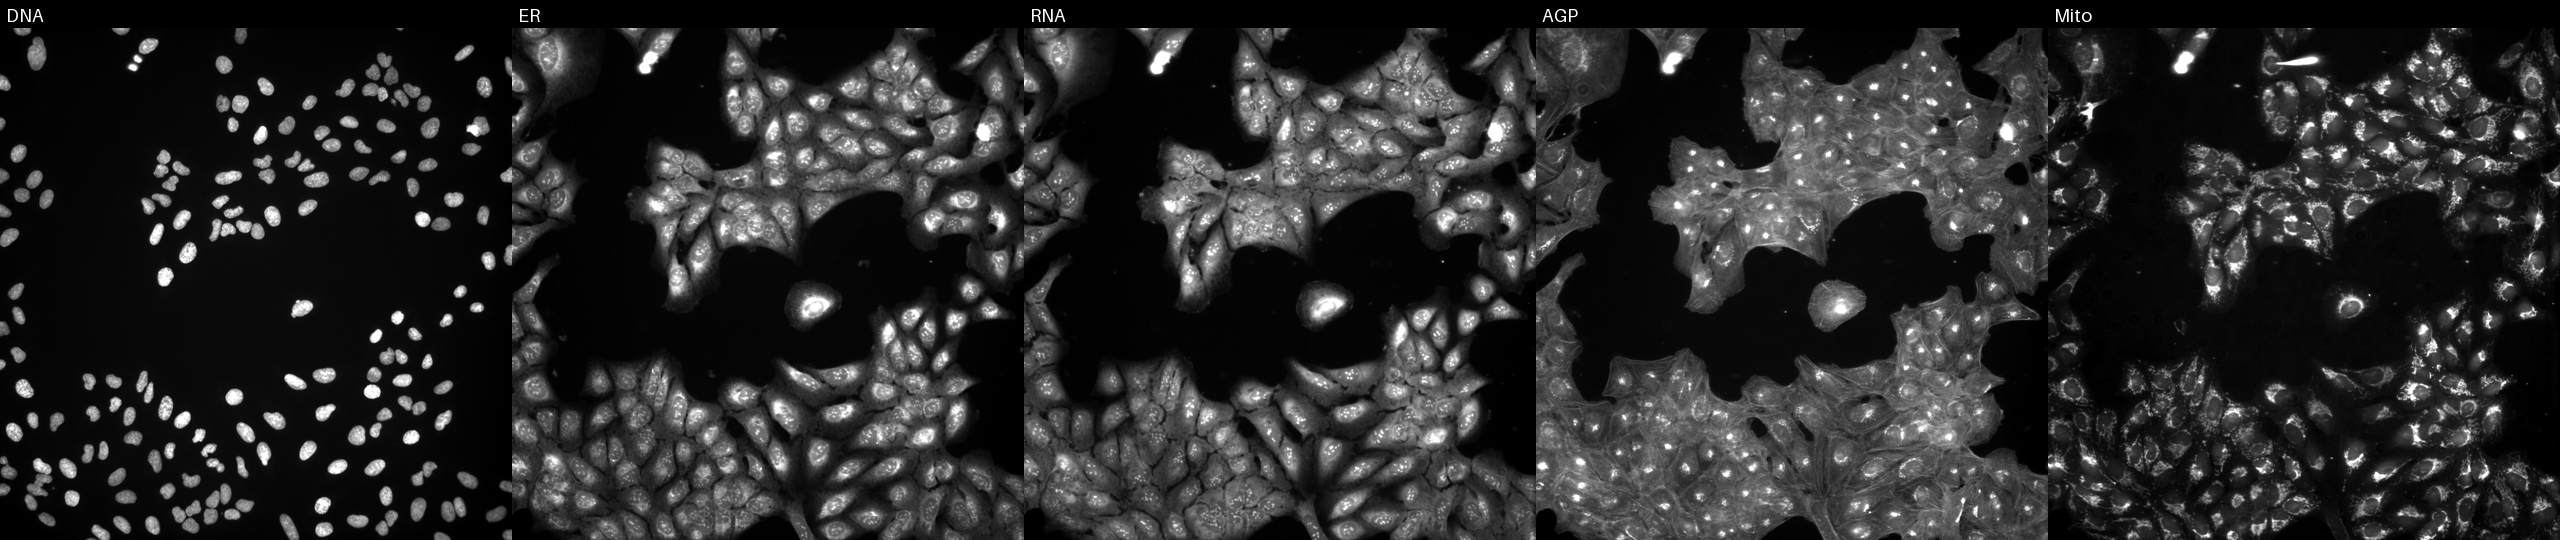
JUMP Cell Painting — TARGET2 plate. U2OS cells exposed to the positive-control compound AMG900. From left to right: DNA (nuclei); ER (endoplasmic reticulum); RNA (nucleoli and cytoplasmic RNA); AGP (actin cytoskeleton, Golgi, and plasma membrane); Mito (mitochondria). Source 3, plate JCPQC052, well L15.